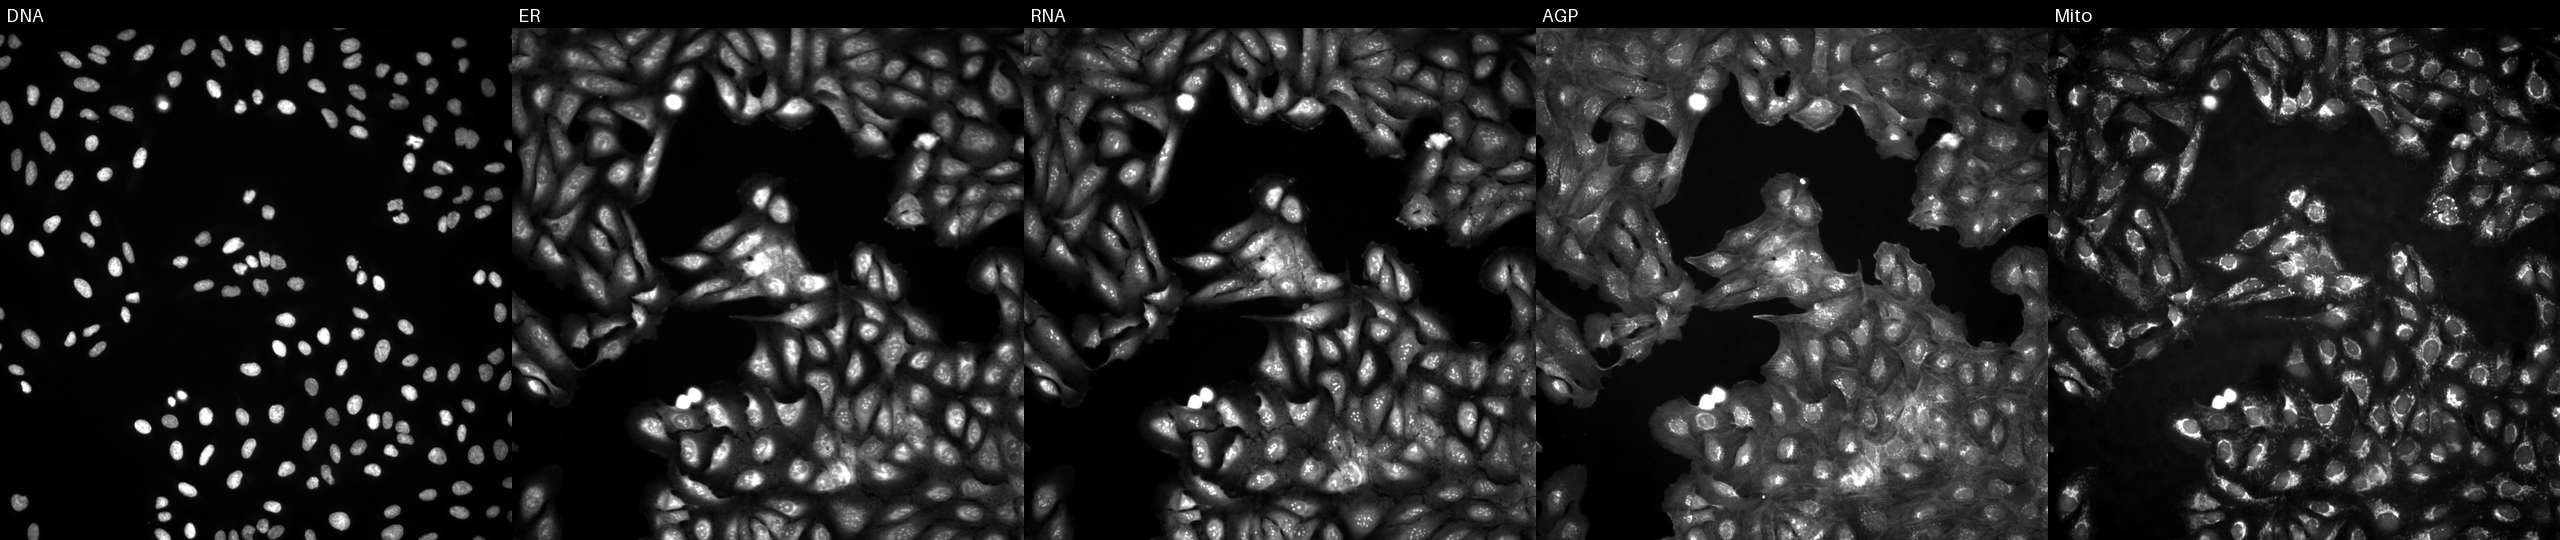
Channels (left→right): Hoechst 33342, concanavalin A, SYTO 14, phalloidin and WGA, MitoTracker. U2OS osteosarcoma cells untreated (empty-well control) (JUMP id JCP2022_999999). Cell Painting assay, JUMP-CP dataset.